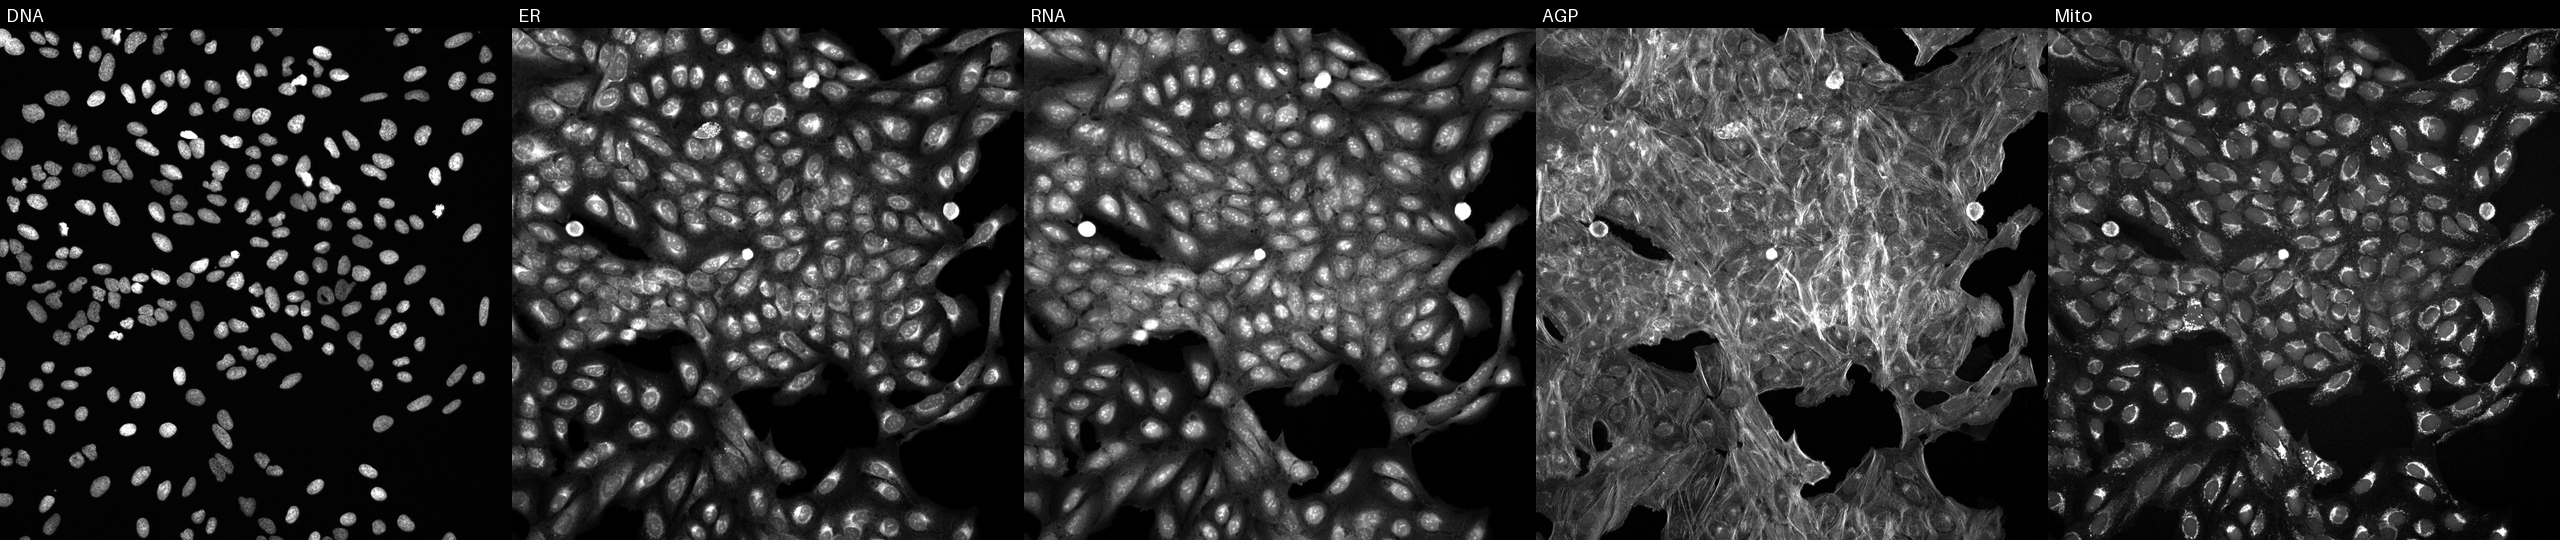
Channels (left→right): DNA (nuclei); ER (endoplasmic reticulum); RNA (nucleoli and cytoplasmic RNA); AGP (actin cytoskeleton, Golgi, and plasma membrane); Mito (mitochondria). U2OS osteosarcoma cells treated with a small-molecule compound (InChIKey PFHDWRIVDDIFRP-UHFFFAOYSA-N) [SMILES: CCC(CC)n1ccc2c(C(=O)NCc3c(C)cc(C)[nH]c3=O)cc(C#N)cc21]. Cell Painting assay, JUMP-CP dataset. Source 6, plate 110000293081, well F07.